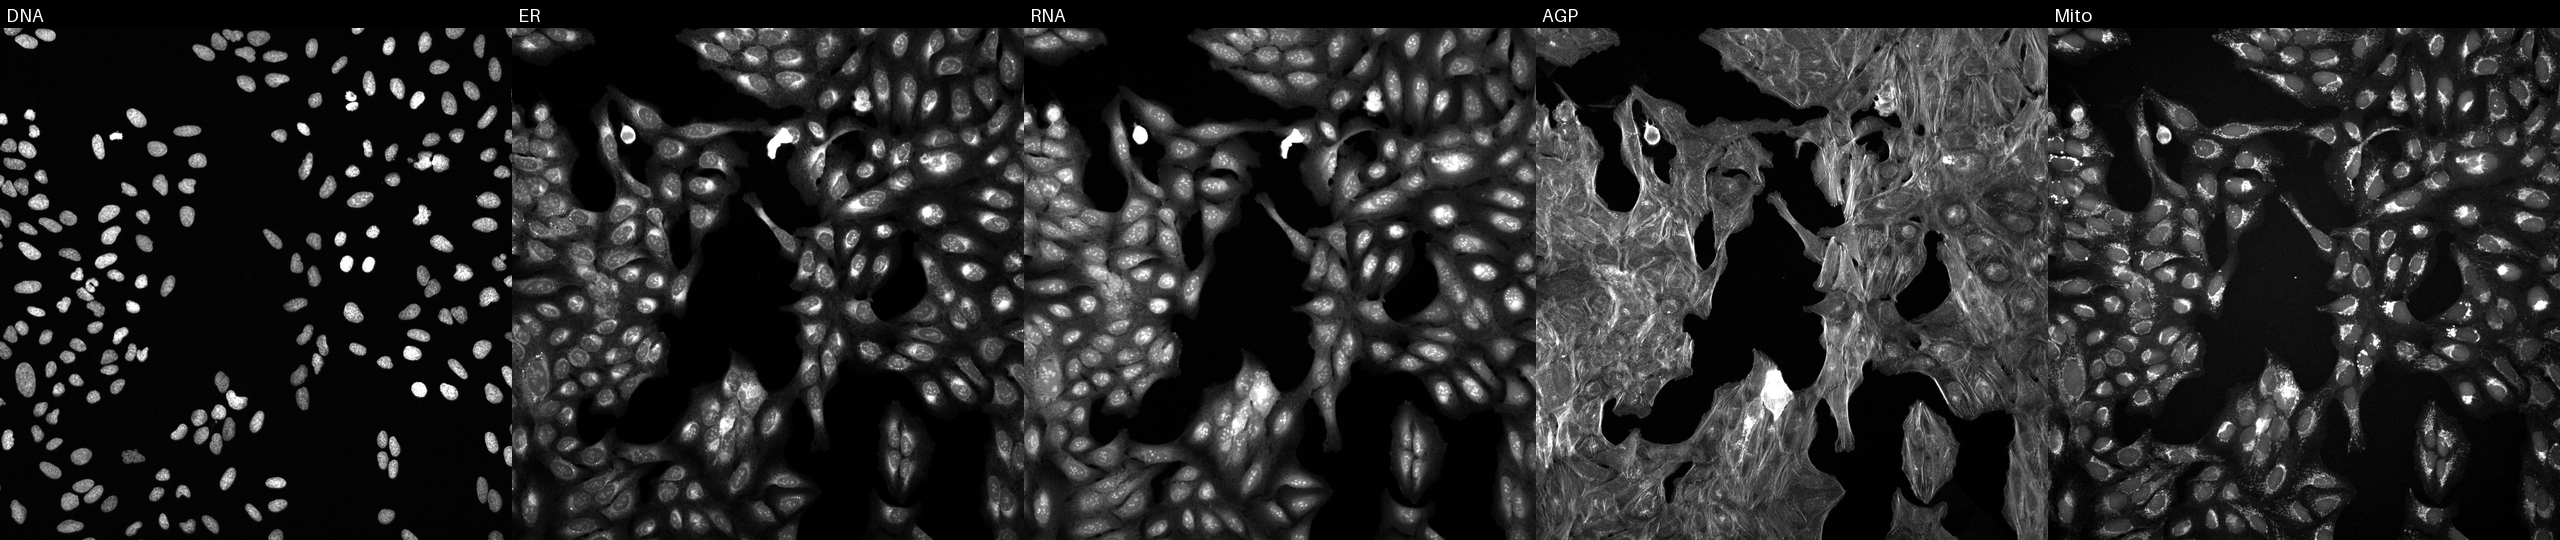
From left to right: DNA, ER, RNA, AGP, and Mito. U2OS osteosarcoma cells exposed to a small-molecule compound (InChIKey QIHBWVVVRYYYRO-UHFFFAOYSA-N). Cell Painting assay, JUMP-CP dataset. Source 6, plate 110000293093, well H16.